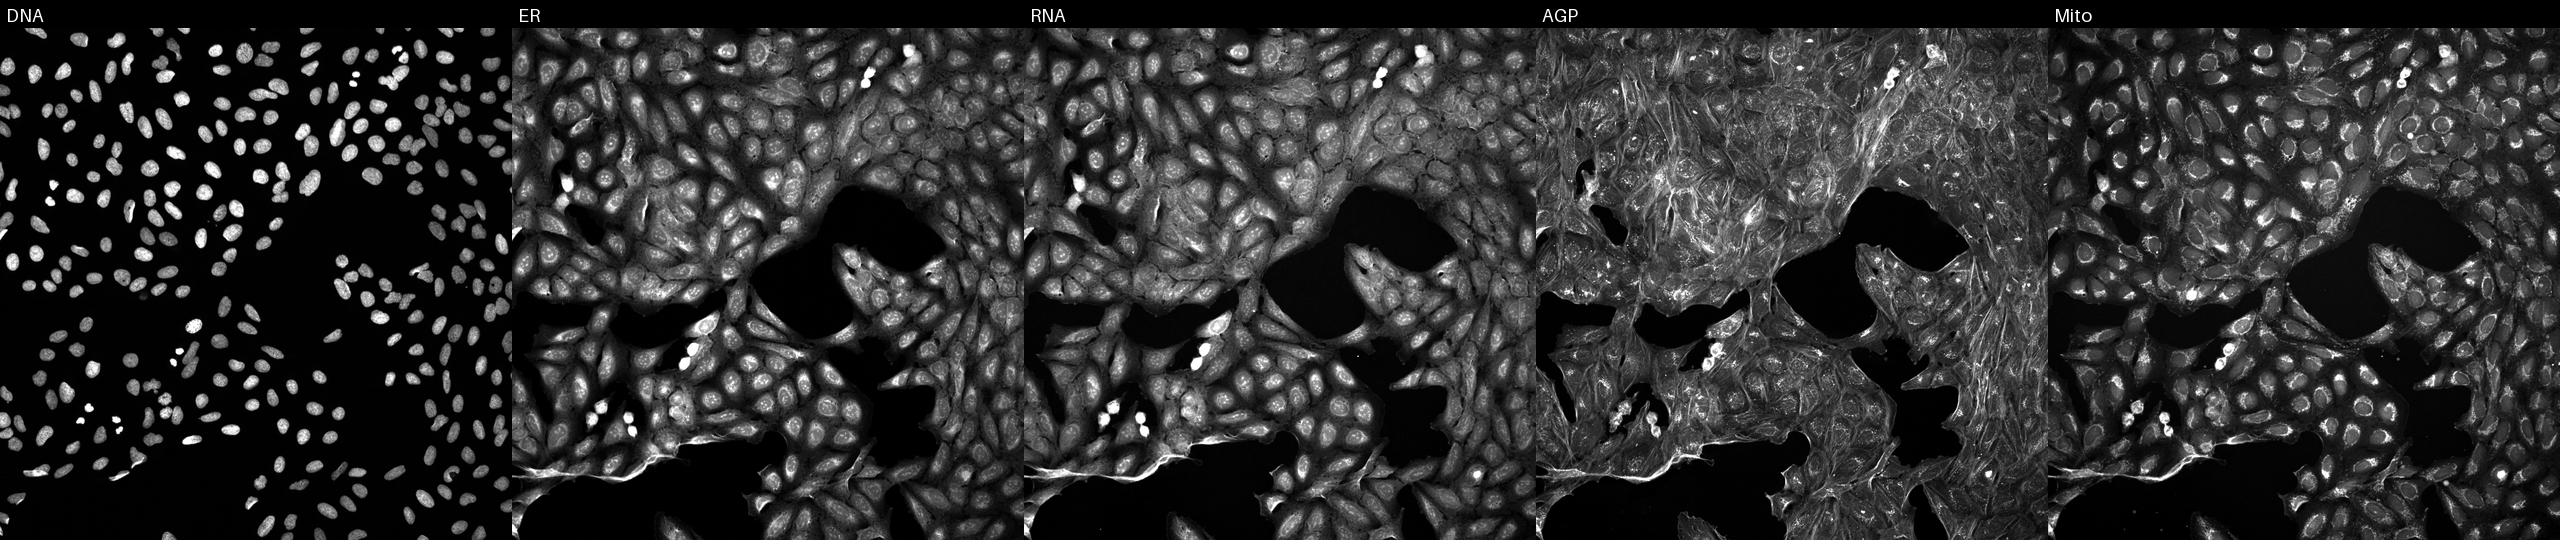
Five-channel Cell Painting image of U2OS cells perturbed with a small-molecule compound (InChIKey YULUCECVQOCQFQ-UHFFFAOYSA-N) (JUMP id JCP2022_110929). The five panels, left to right, show DNA, ER, RNA, AGP, and Mito. Source 5, plate ACPJUM051, well I14.